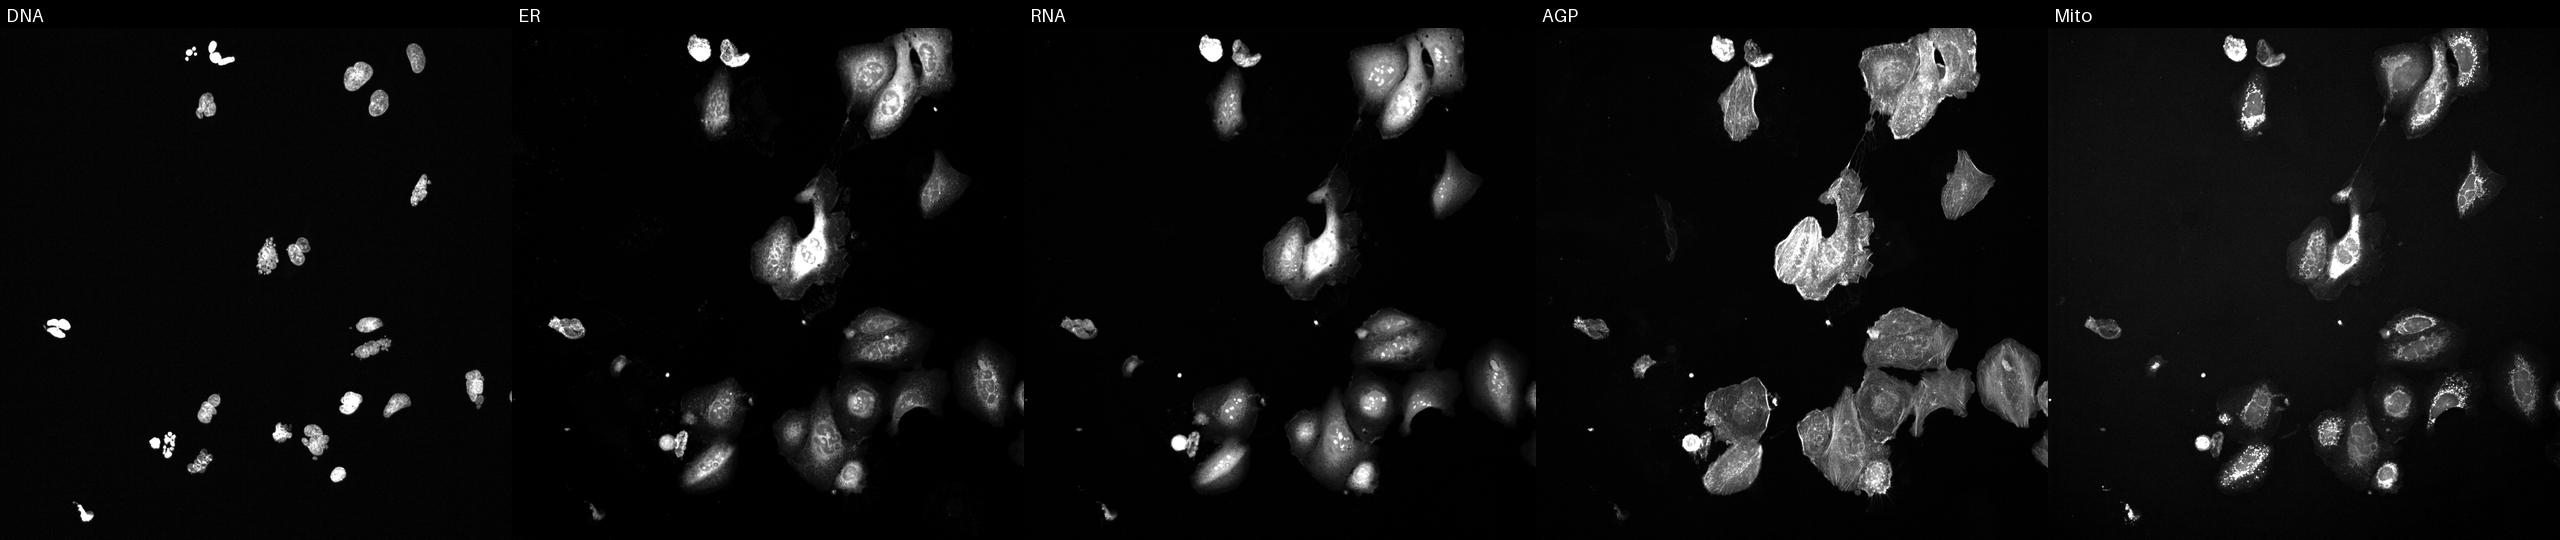
JUMP Cell Painting — TARGET2 plate. U2OS cells perturbed with a small-molecule compound (InChIKey RAOCRURYZCVHMG-UHFFFAOYSA-N) (JUMP id JCP2022_077096). Panels show, left to right, DNA (nuclei); ER (endoplasmic reticulum); RNA (nucleoli and cytoplasmic RNA); AGP (actin cytoskeleton, Golgi, and plasma membrane); Mito (mitochondria).